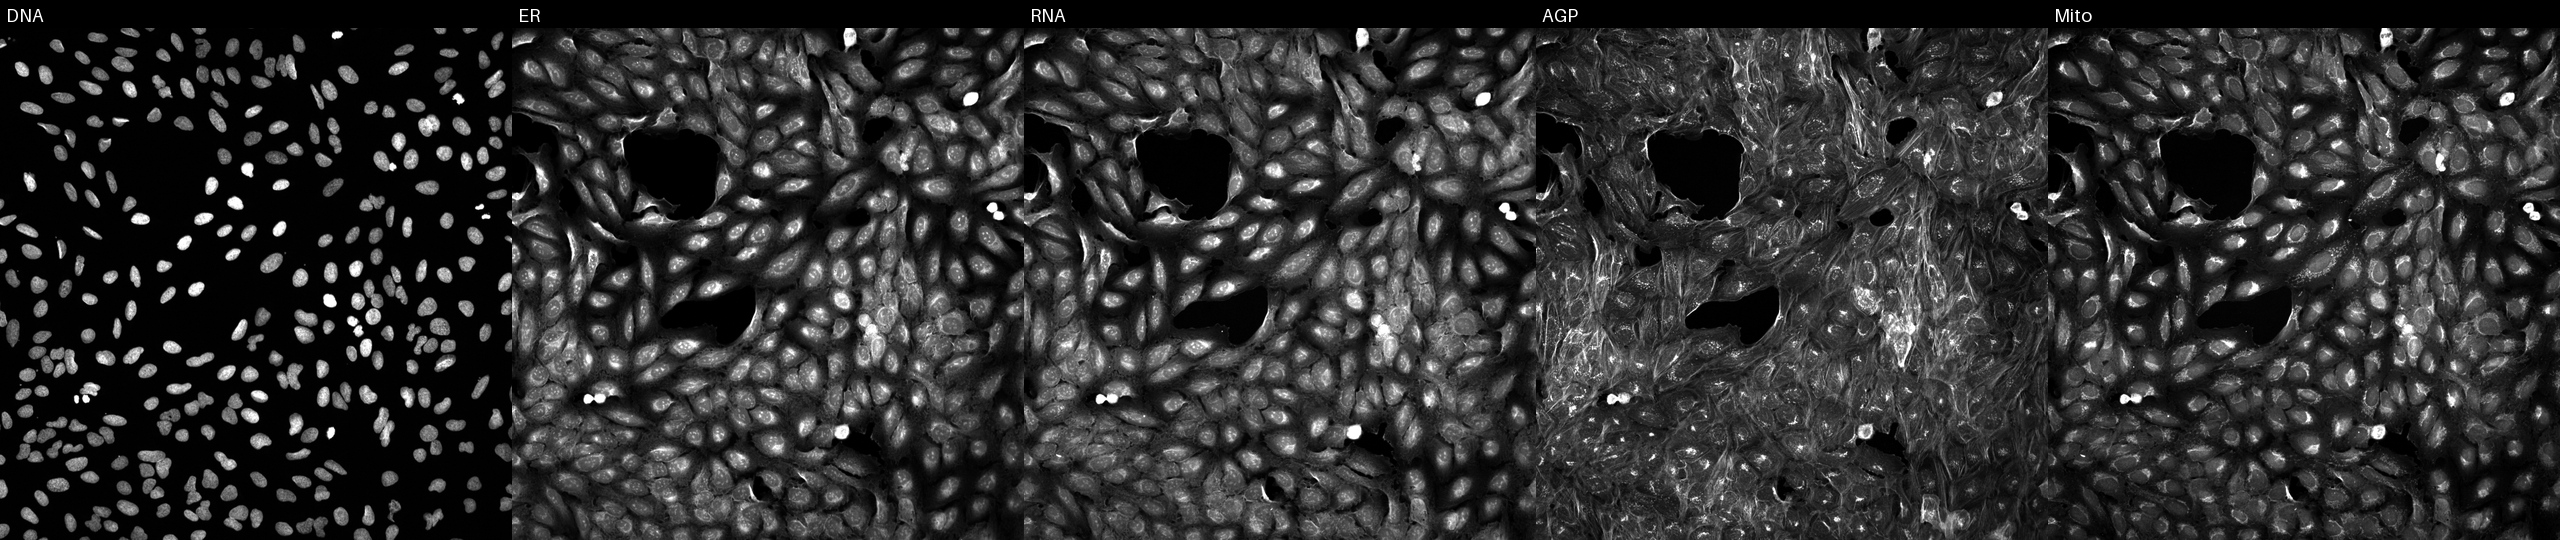
JUMP Cell Painting — COMPOUND plate. U2OS cells exposed to a small-molecule compound (InChIKey PUDMSUNRDKAAMK-UHFFFAOYSA-N). Channels (left→right): DNA, ER, RNA, AGP, and Mito.